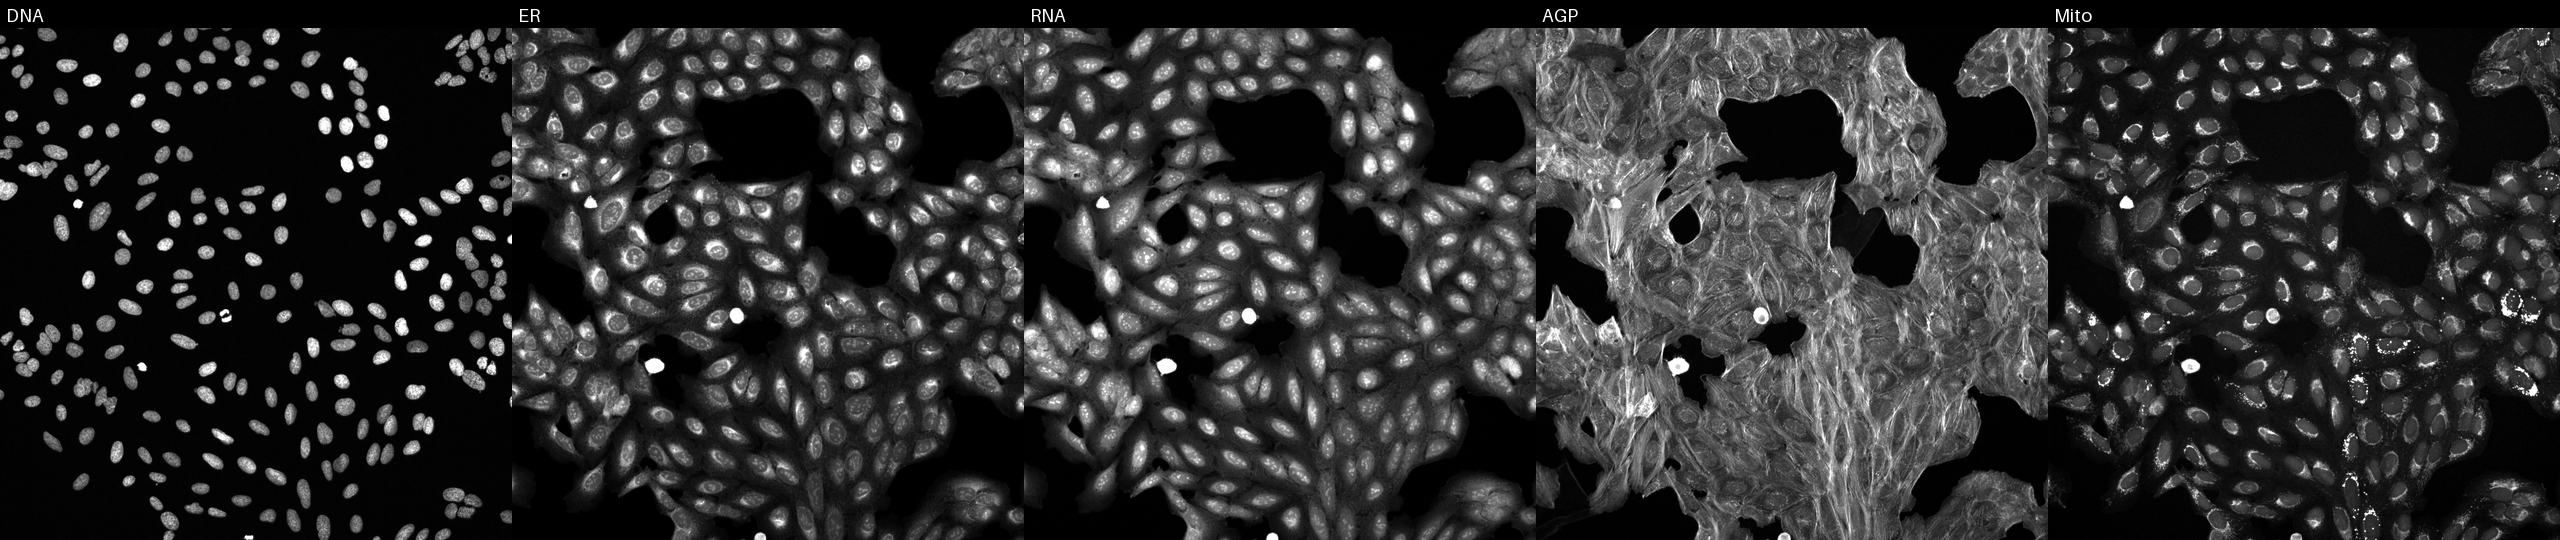
High-content fluorescence microscopy (Cell Painting). Cell line: U2OS. Perturbation: exposed to a small-molecule compound (InChIKey WRLVHADVOGFZOZ-UHFFFAOYSA-N) (JUMP id JCP2022_100688). Panels show, left to right, Hoechst 33342, concanavalin A, SYTO 14, phalloidin and WGA, MitoTracker.